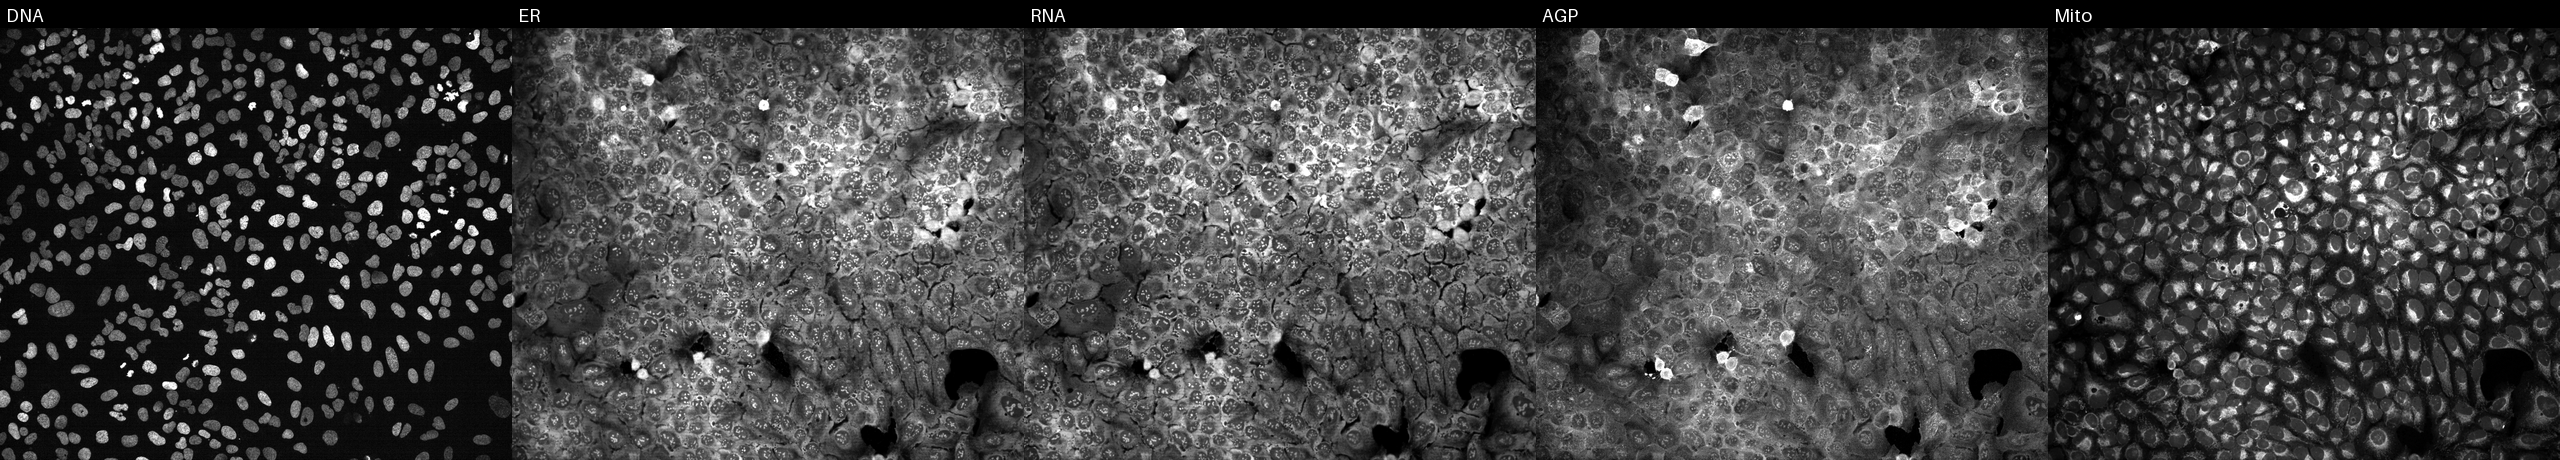
Channels (left→right): DNA, ER, RNA, AGP, and Mito. U2OS osteosarcoma cells following CRISPR knockout of MOGAT2. Cell Painting assay, JUMP-CP dataset.